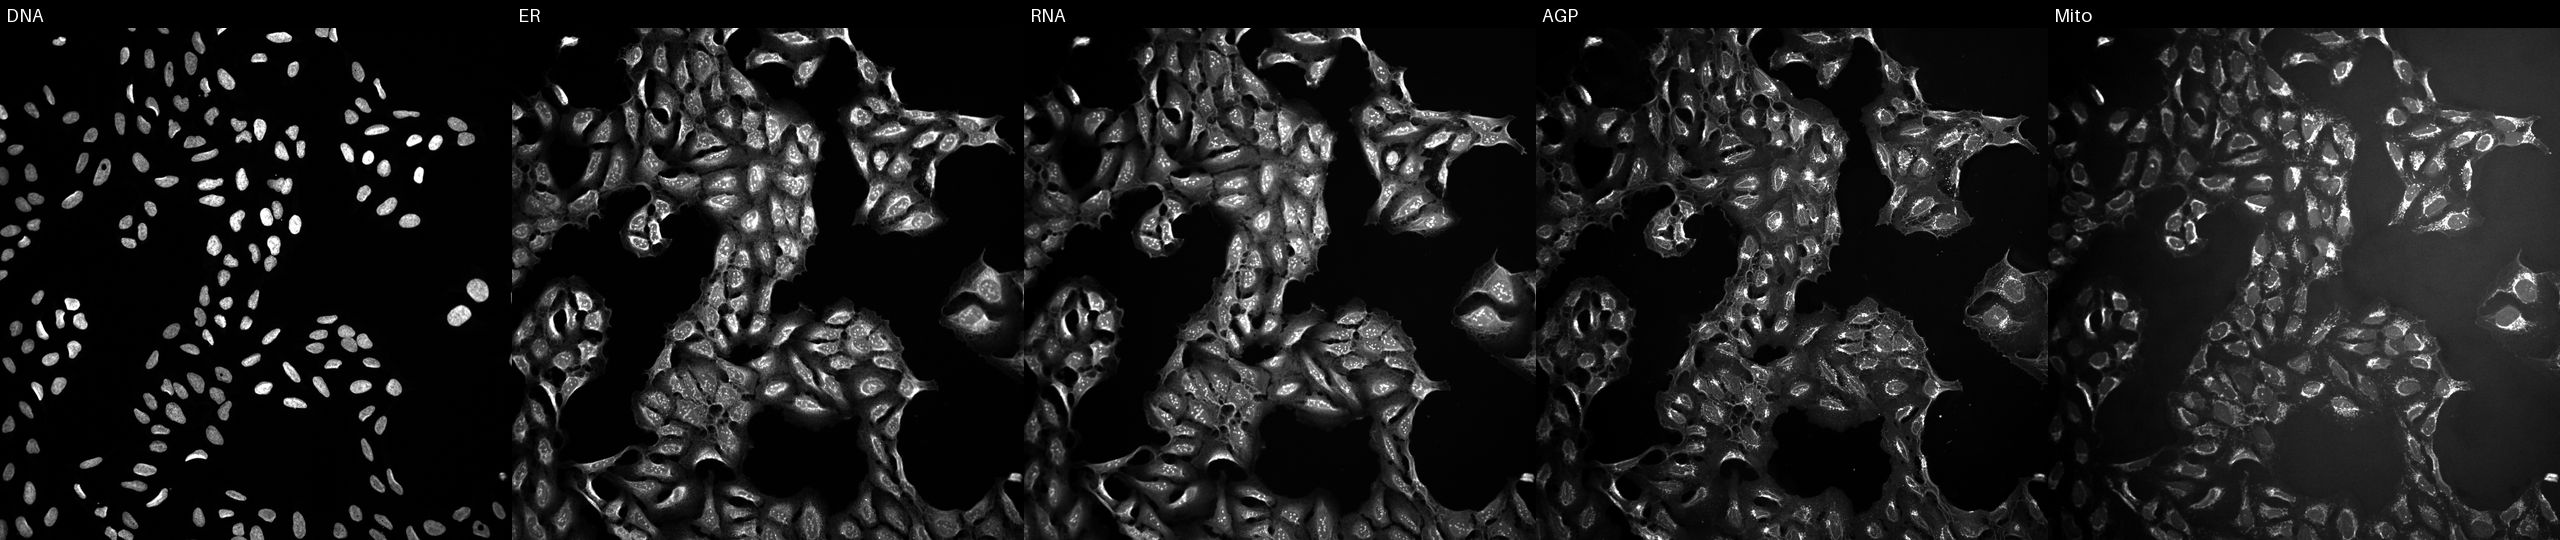
High-content fluorescence microscopy (Cell Painting). Cell line: U2OS. Perturbation: treated with DMSO vehicle only (negative control). Panels show, left to right, Hoechst 33342, concanavalin A, SYTO 14, phalloidin and WGA, MitoTracker.